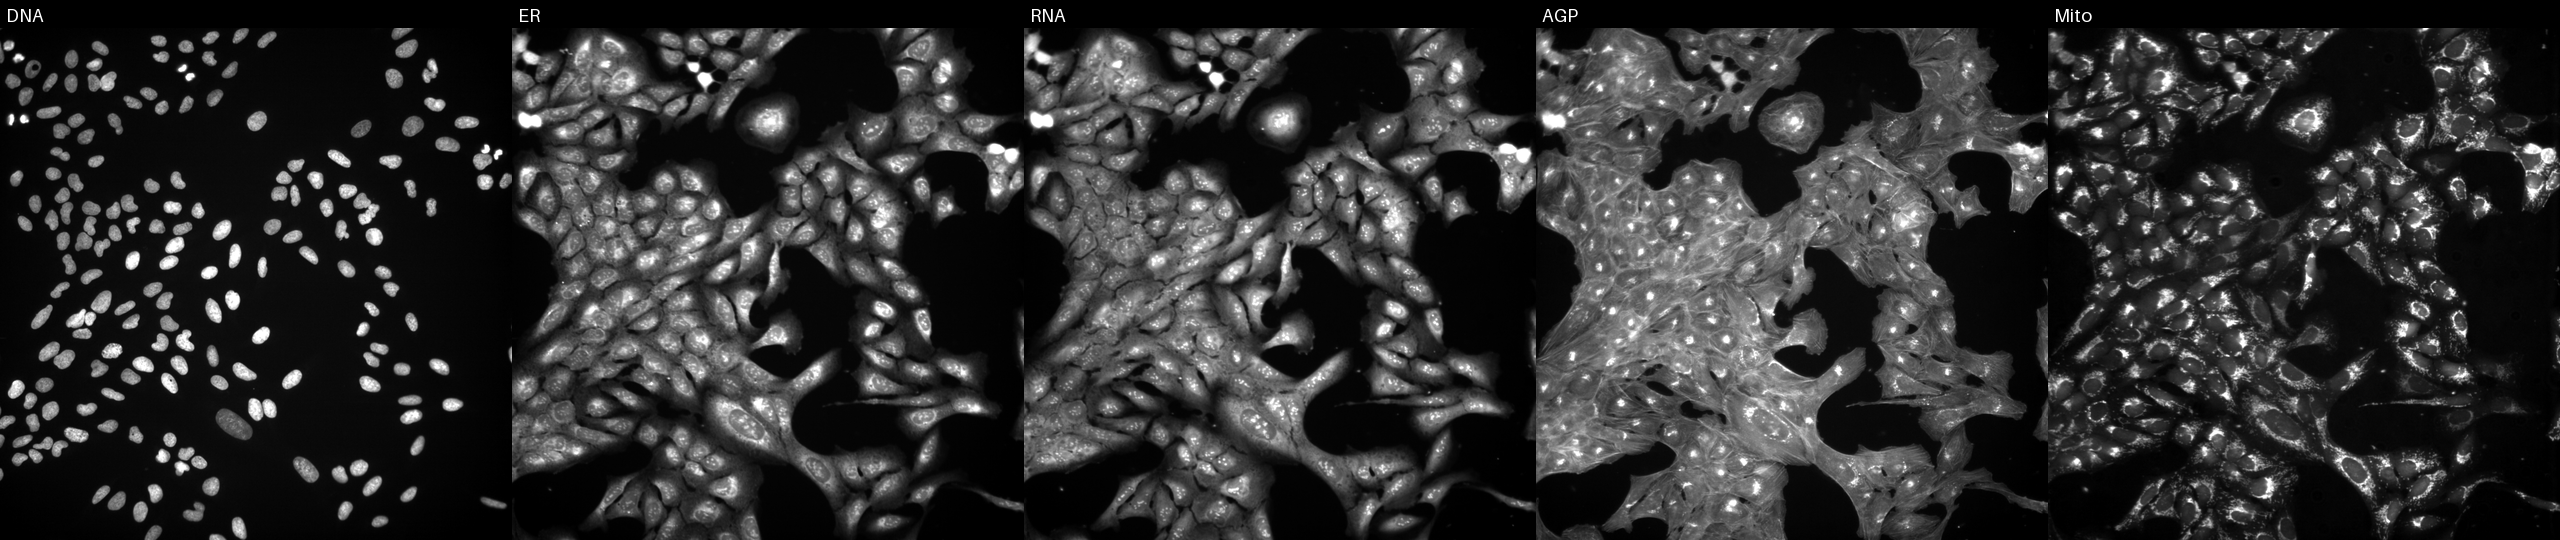
U2OS cells, Cell Painting assay, exposed to a small-molecule compound [SMILES: NC(=O)c1ccsc1NC(=O)Cn1c(O)c2c(c1O)CC=CC2]. Panels show, left to right, DNA (nuclei); ER (endoplasmic reticulum); RNA (nucleoli and cytoplasmic RNA); AGP (actin cytoskeleton, Golgi, and plasma membrane); Mito (mitochondria). Each panel is percentile-stretched 16-bit fluorescence.